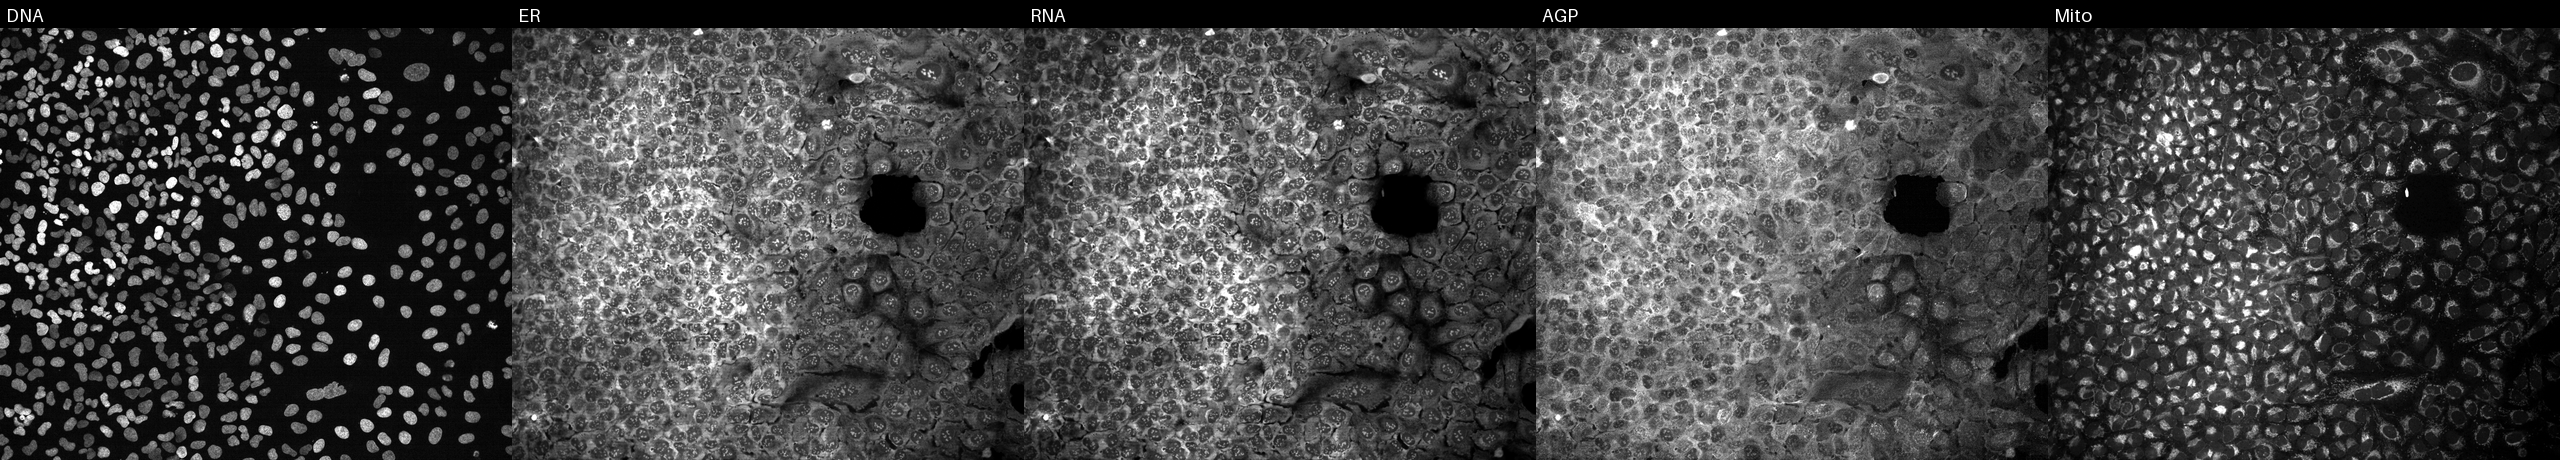
Five-channel Cell Painting image of U2OS cells with no CRISPR guide (negative control) (JUMP id JCP2022_800001). From left to right: Hoechst 33342, concanavalin A, SYTO 14, phalloidin and WGA, MitoTracker.